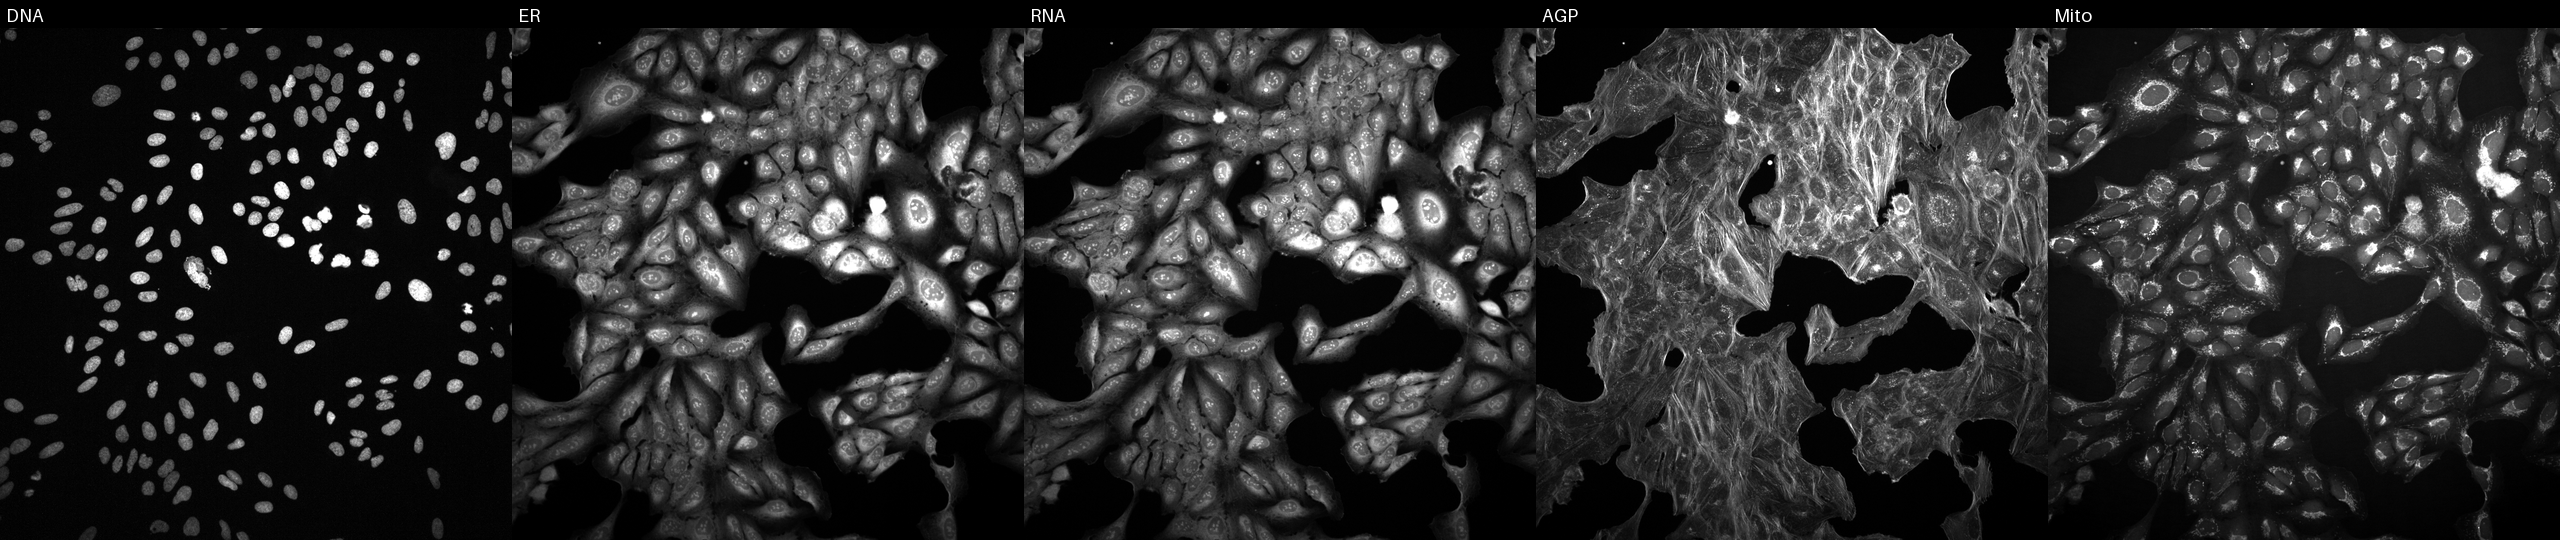
JUMP Cell Painting — TARGET2 plate. U2OS cells exposed to DMSO alone as a negative control. From left to right: DNA, ER, RNA, AGP, and Mito.